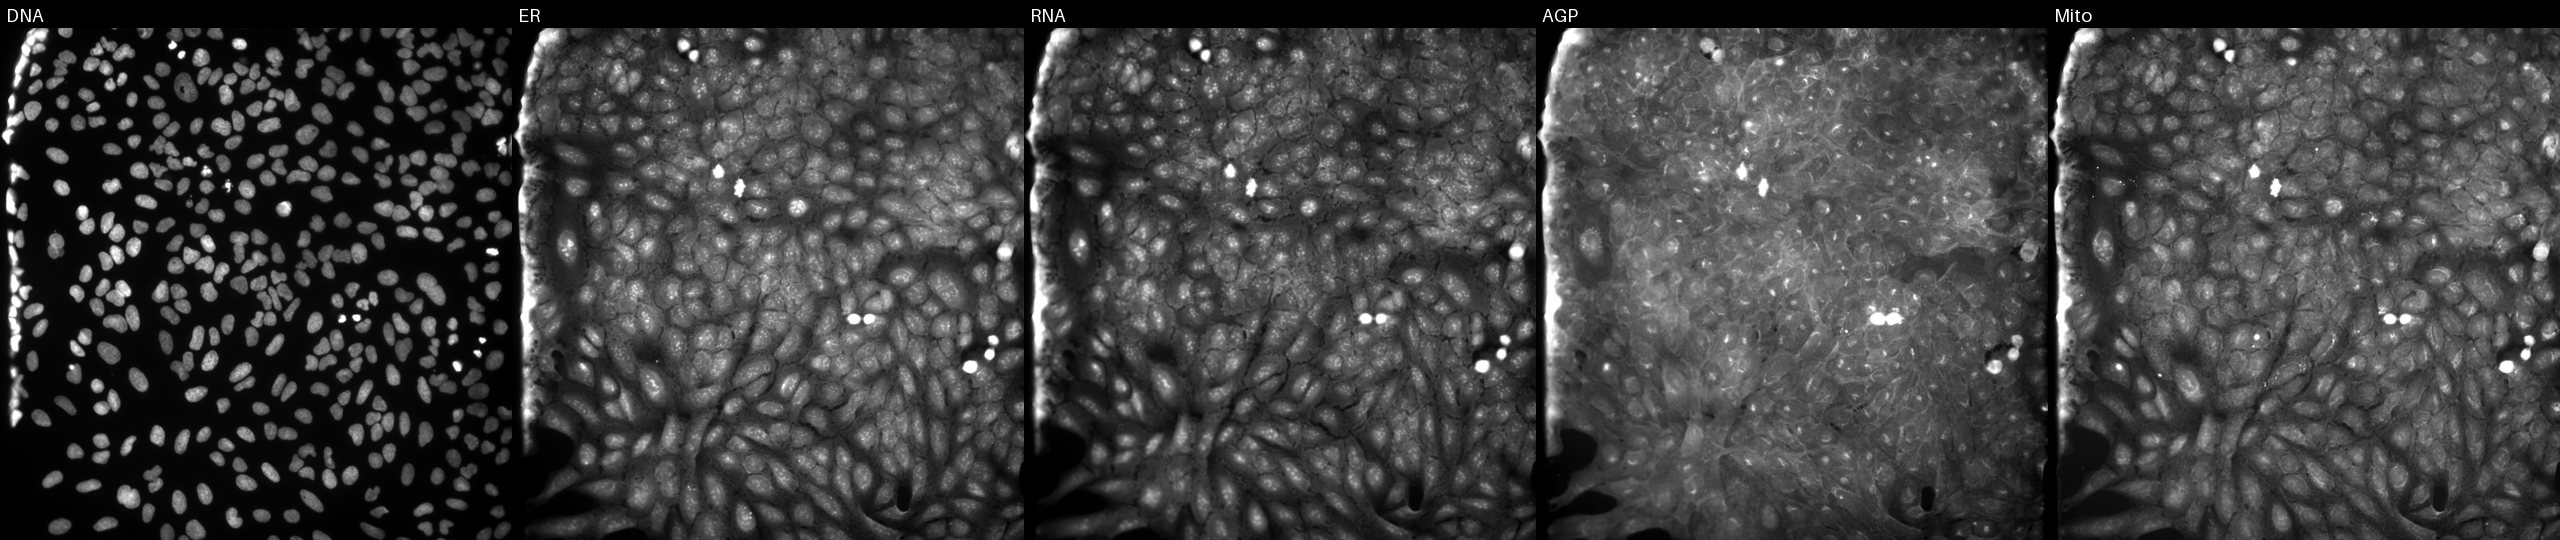
This image strip shows the five Cell Painting channels for a single field of U2OS cells perturbed with a small-molecule compound (InChIKey VKTZQGNPIUCLOL-UHFFFAOYSA-N) (JUMP id JCP2022_094627). From left to right: DNA (nuclei); ER (endoplasmic reticulum); RNA (nucleoli and cytoplasmic RNA); AGP (actin cytoskeleton, Golgi, and plasma membrane); Mito (mitochondria).